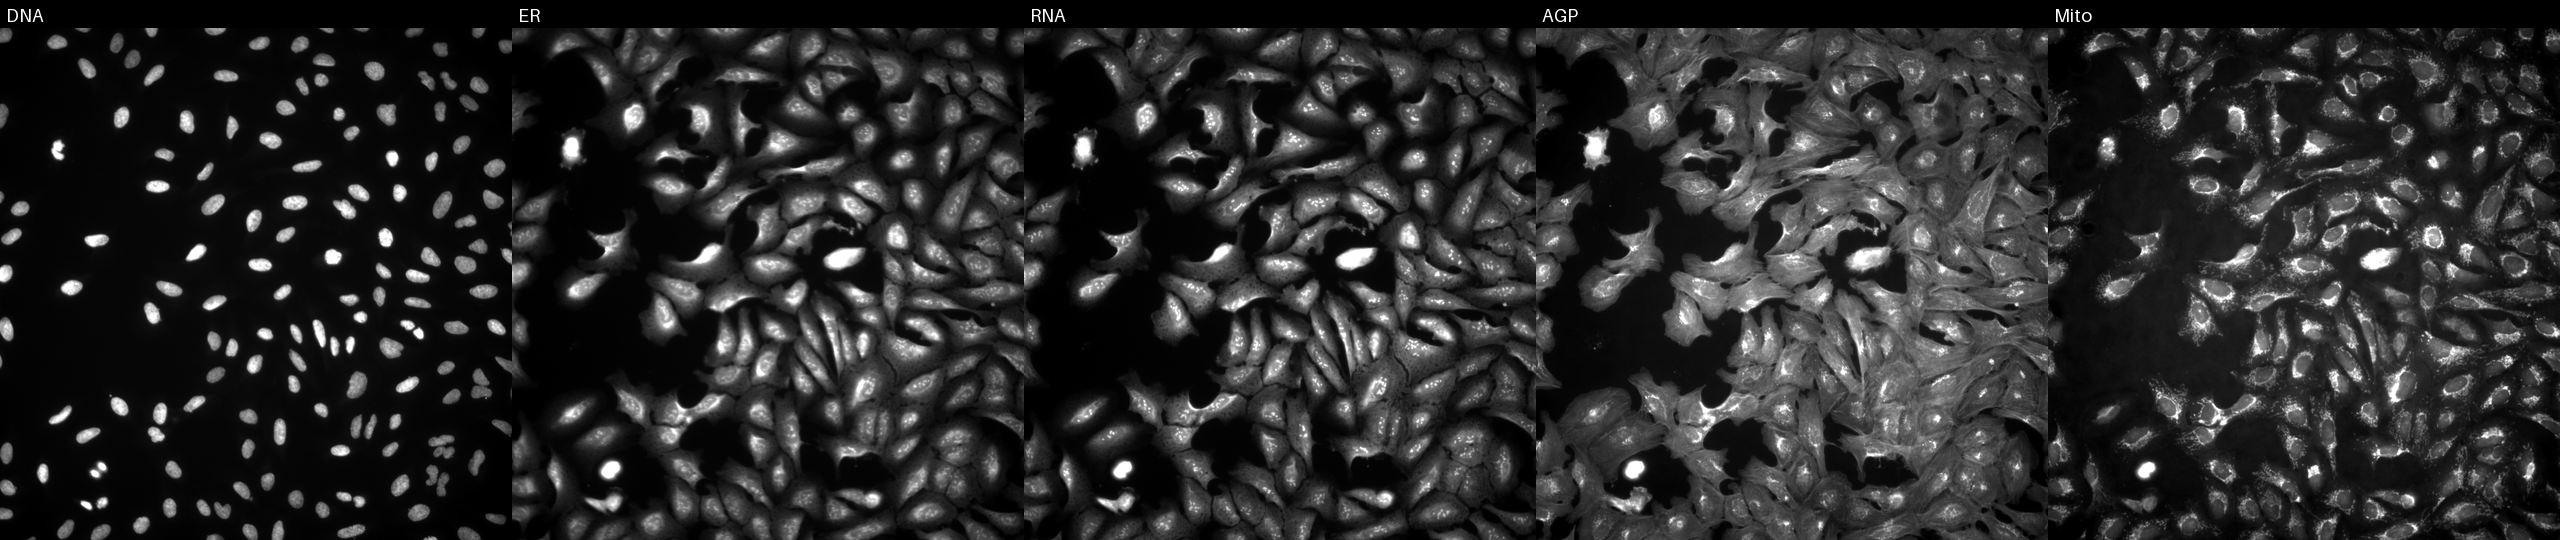
JUMP Cell Painting — ORF plate. U2OS cells with DGUOK overexpressed (ORF) (JUMP id JCP2022_910043). From left to right: DNA, ER, RNA, AGP, and Mito.